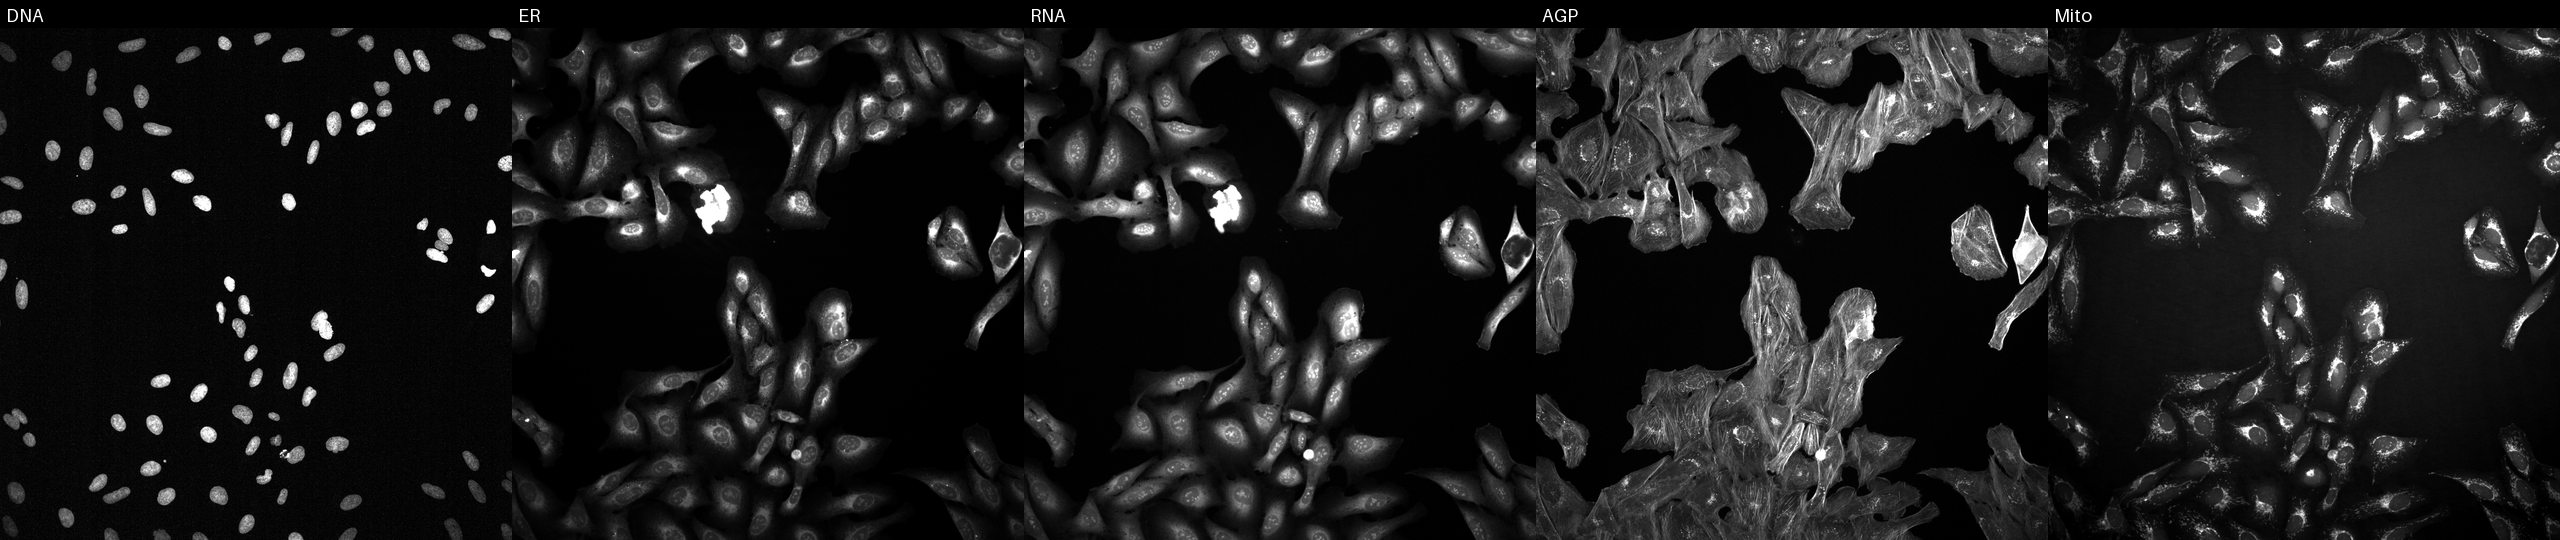
JUMP Cell Painting — TARGET2 plate. U2OS cells exposed to a small-molecule compound. Channels (left→right): DNA, ER, RNA, AGP, and Mito.